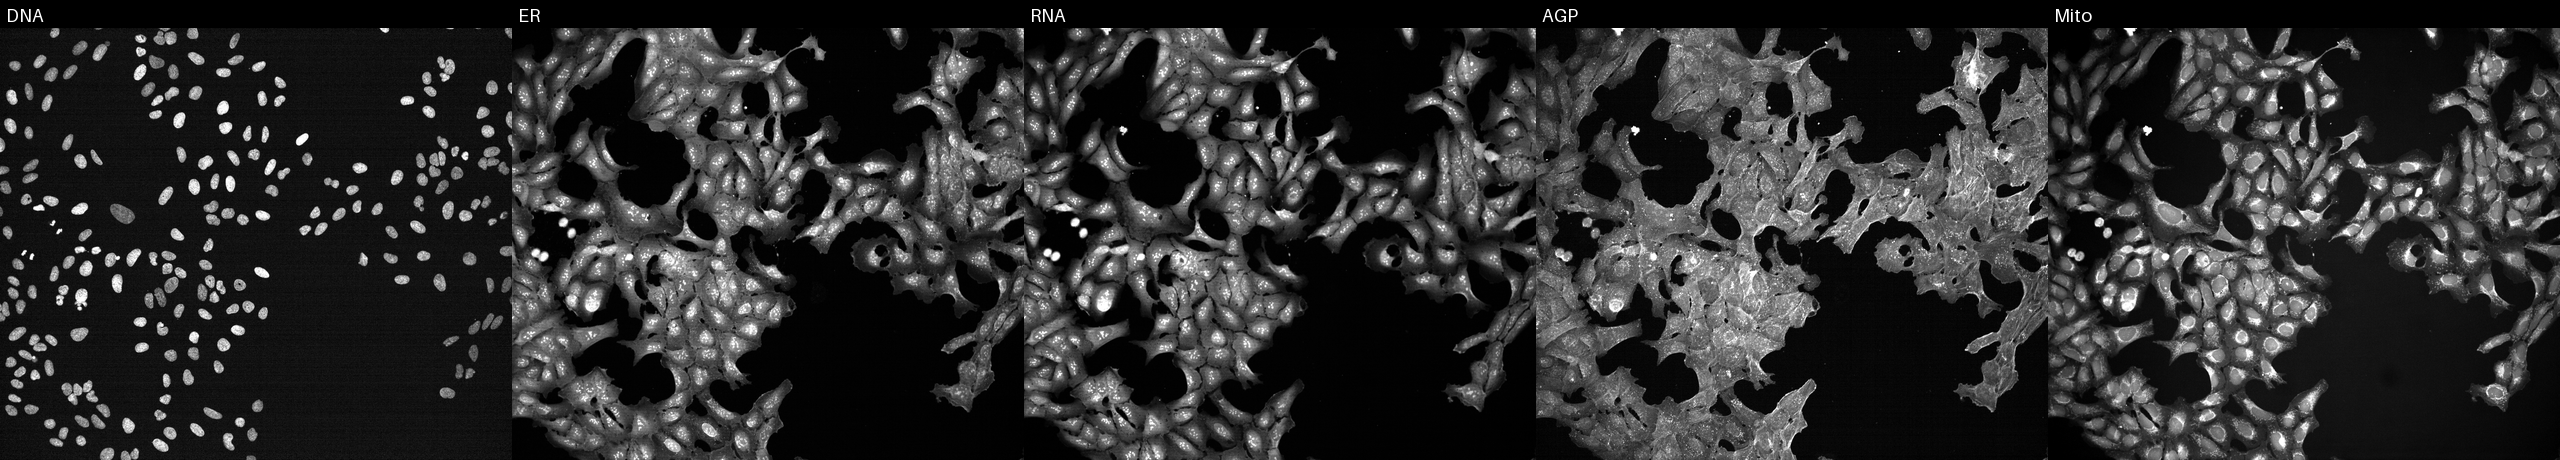
Channels (left→right): DNA (nuclei); ER (endoplasmic reticulum); RNA (nucleoli and cytoplasmic RNA); AGP (actin cytoskeleton, Golgi, and plasma membrane); Mito (mitochondria). U2OS osteosarcoma cells perturbed with a small-molecule compound (InChIKey ZDXPYRJPNDTMRX-UHFFFAOYSA-N) (JUMP id JCP2022_112702). Cell Painting assay, JUMP-CP dataset.